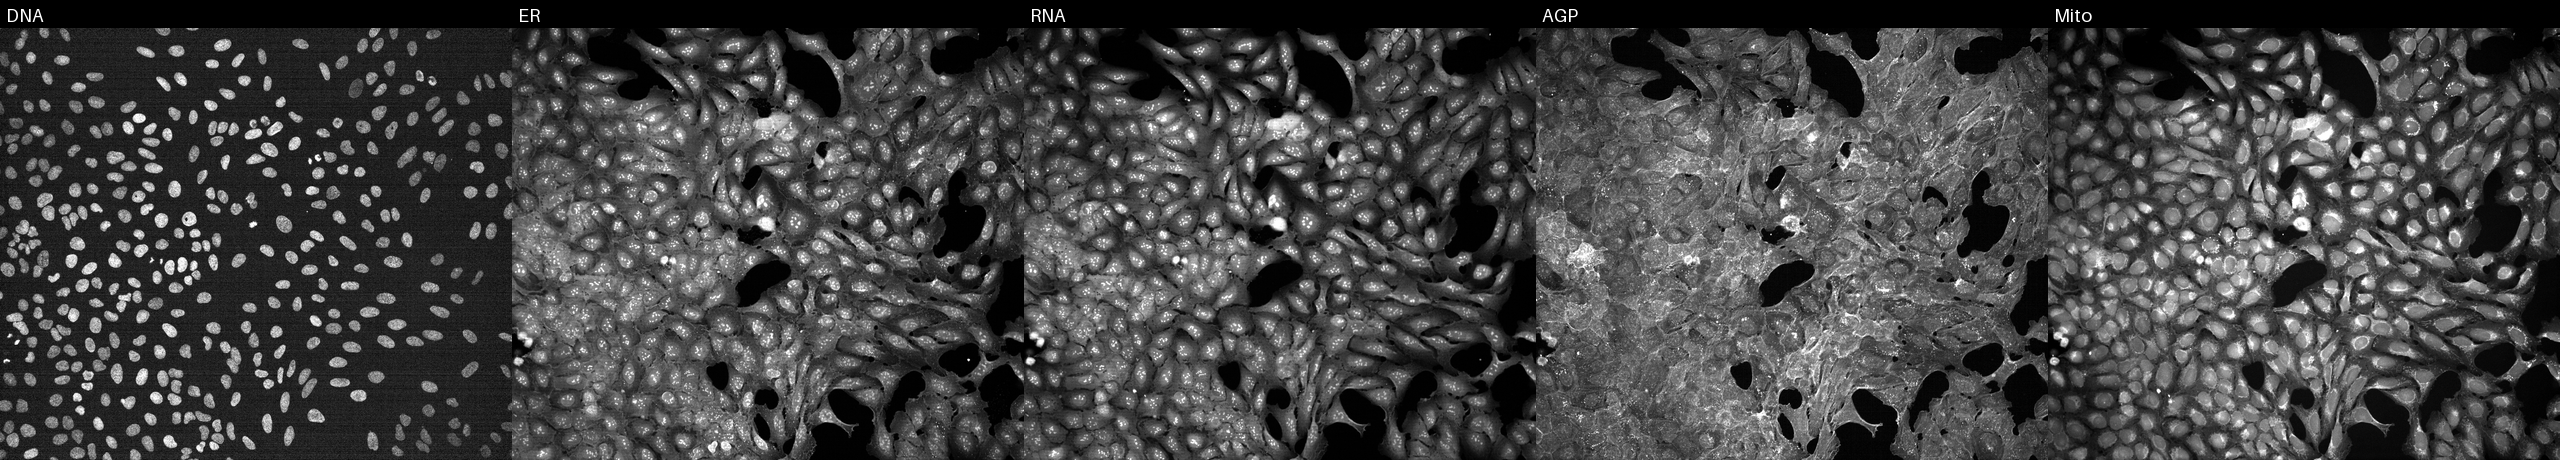
U2OS cells, Cell Painting assay, exposed to DMSO alone as a negative control. Channels (left→right): DNA (nuclei); ER (endoplasmic reticulum); RNA (nucleoli and cytoplasmic RNA); AGP (actin cytoskeleton, Golgi, and plasma membrane); Mito (mitochondria). Each panel is percentile-stretched 16-bit fluorescence.